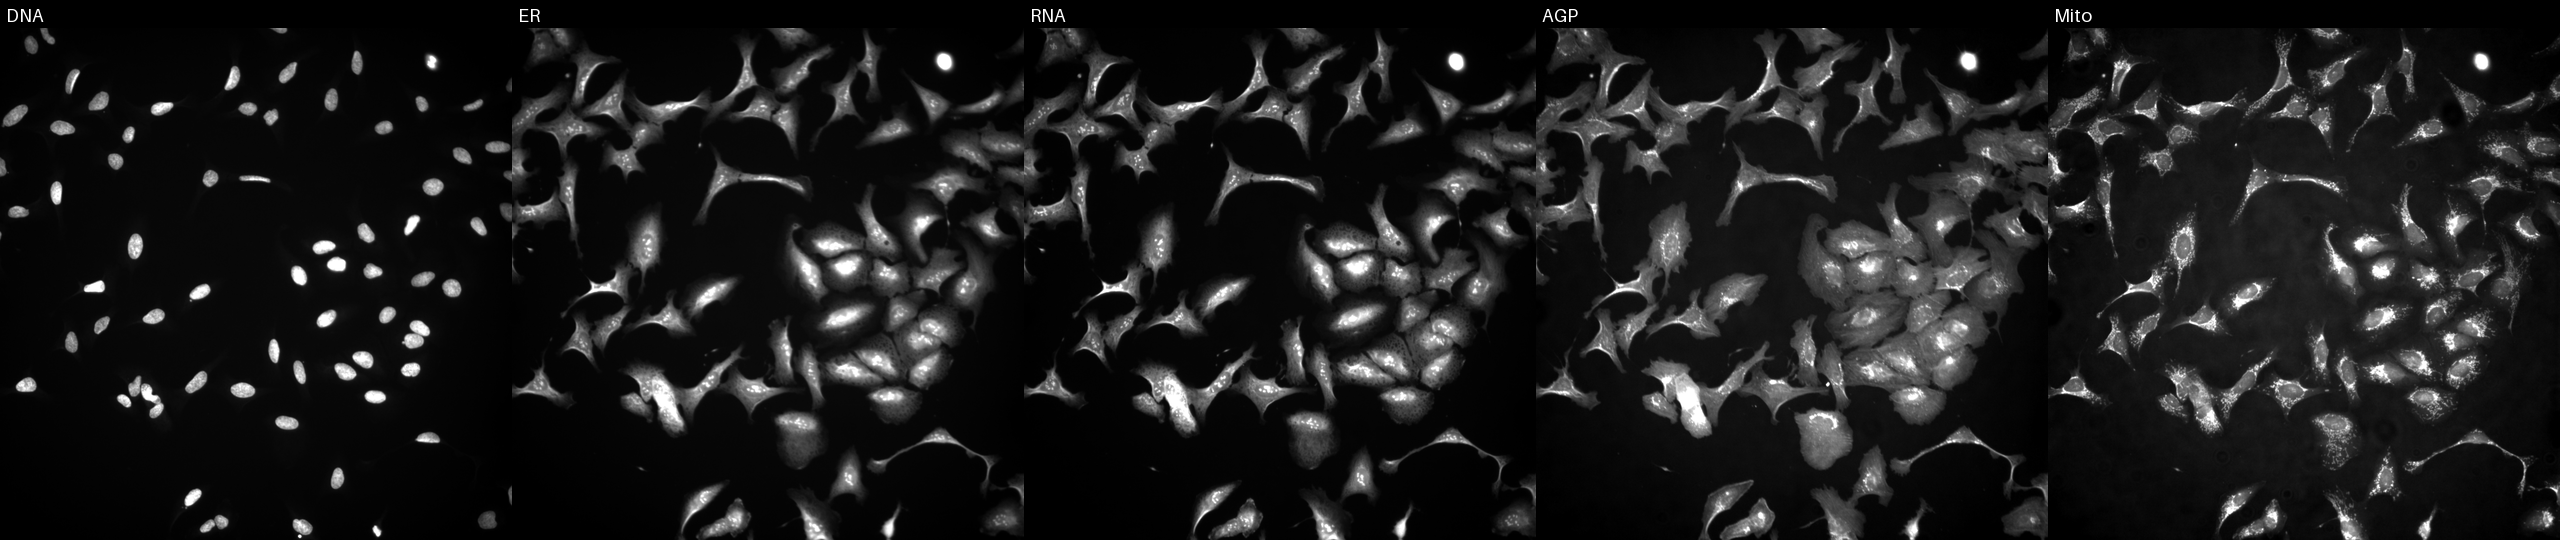
Five-channel Cell Painting image of U2OS cells with ZNF785 overexpressed (ORF). The five panels, left to right, show Hoechst 33342, concanavalin A, SYTO 14, phalloidin and WGA, MitoTracker.